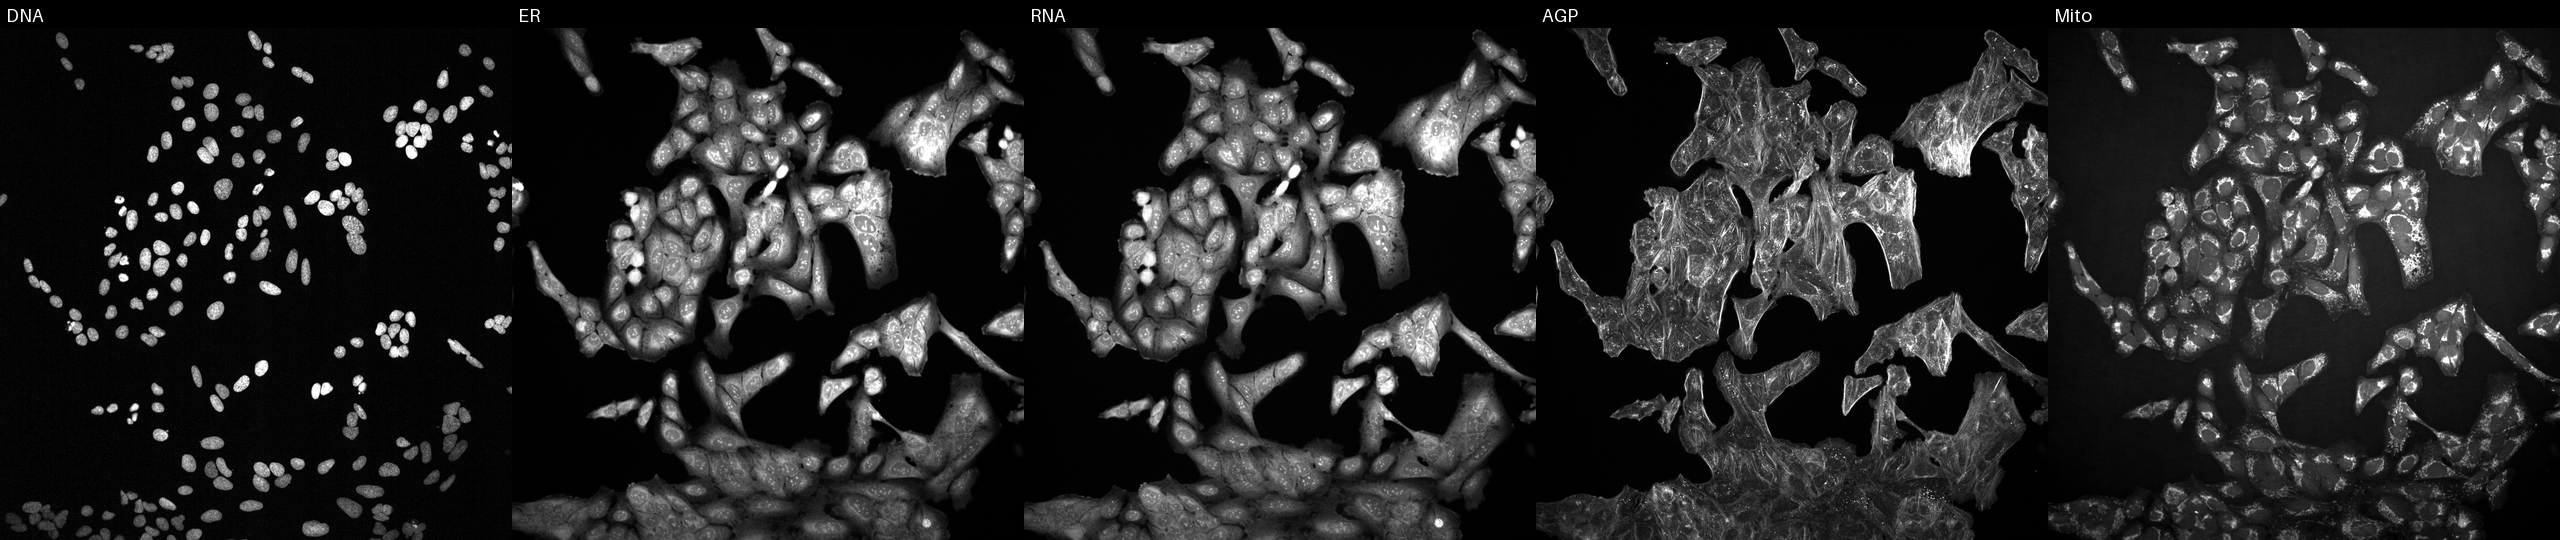
This image strip shows the five Cell Painting channels for a single field of U2OS cells treated with a small-molecule compound (InChIKey DMWVGXGXHPOEPT-UHFFFAOYSA-N) (JUMP id JCP2022_016935). Channels (left→right): DNA, ER, RNA, AGP, and Mito.